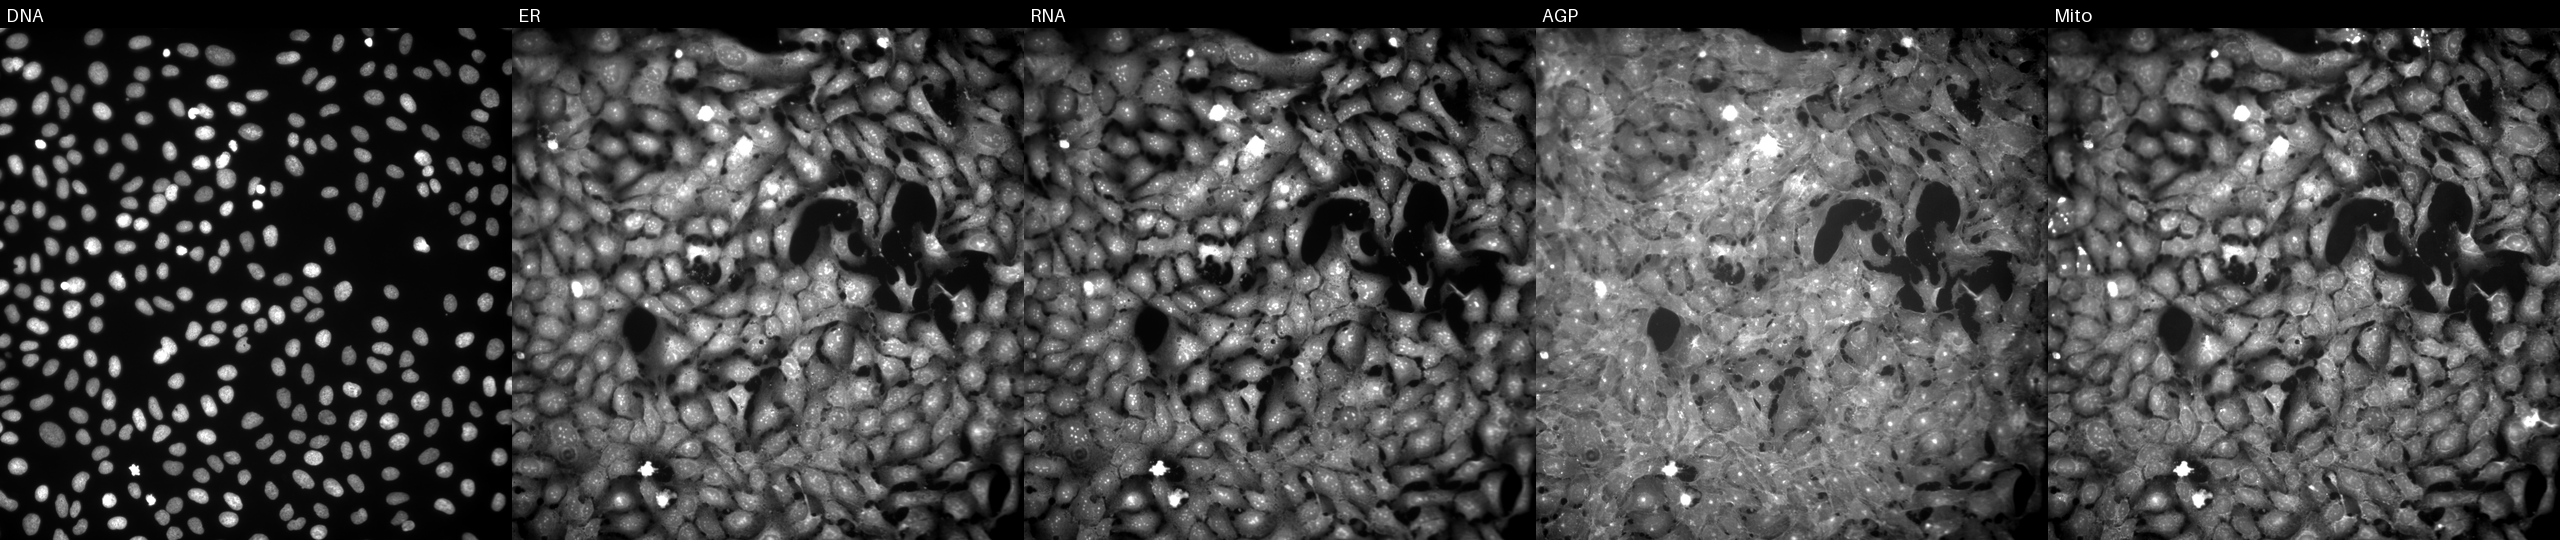
This image strip shows the five Cell Painting channels for a single field of U2OS cells exposed to the positive-control compound FK-866 (JUMP id JCP2022_046054). Panels show, left to right, DNA, ER, RNA, AGP, and Mito. Source 9, plate GR00003382, well AB48.